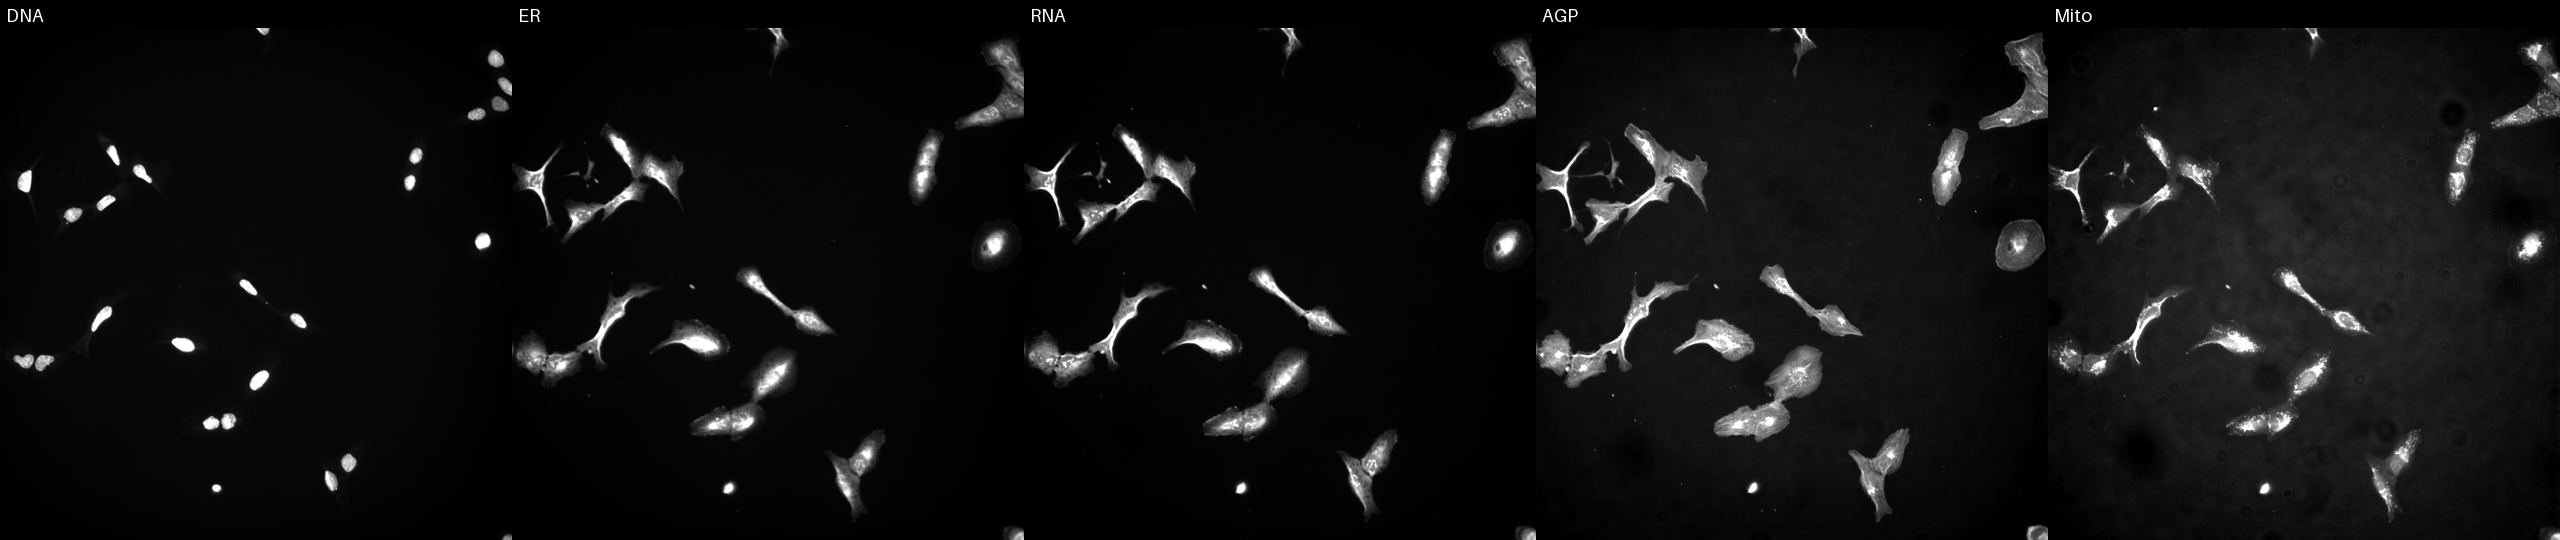
High-content fluorescence microscopy (Cell Painting). Cell line: U2OS. Perturbation: expressing BFP (ORF negative control) (JUMP id JCP2022_915128). From left to right: DNA (nuclei); ER (endoplasmic reticulum); RNA (nucleoli and cytoplasmic RNA); AGP (actin cytoskeleton, Golgi, and plasma membrane); Mito (mitochondria). Source 4, plate BR00124784, well N16.